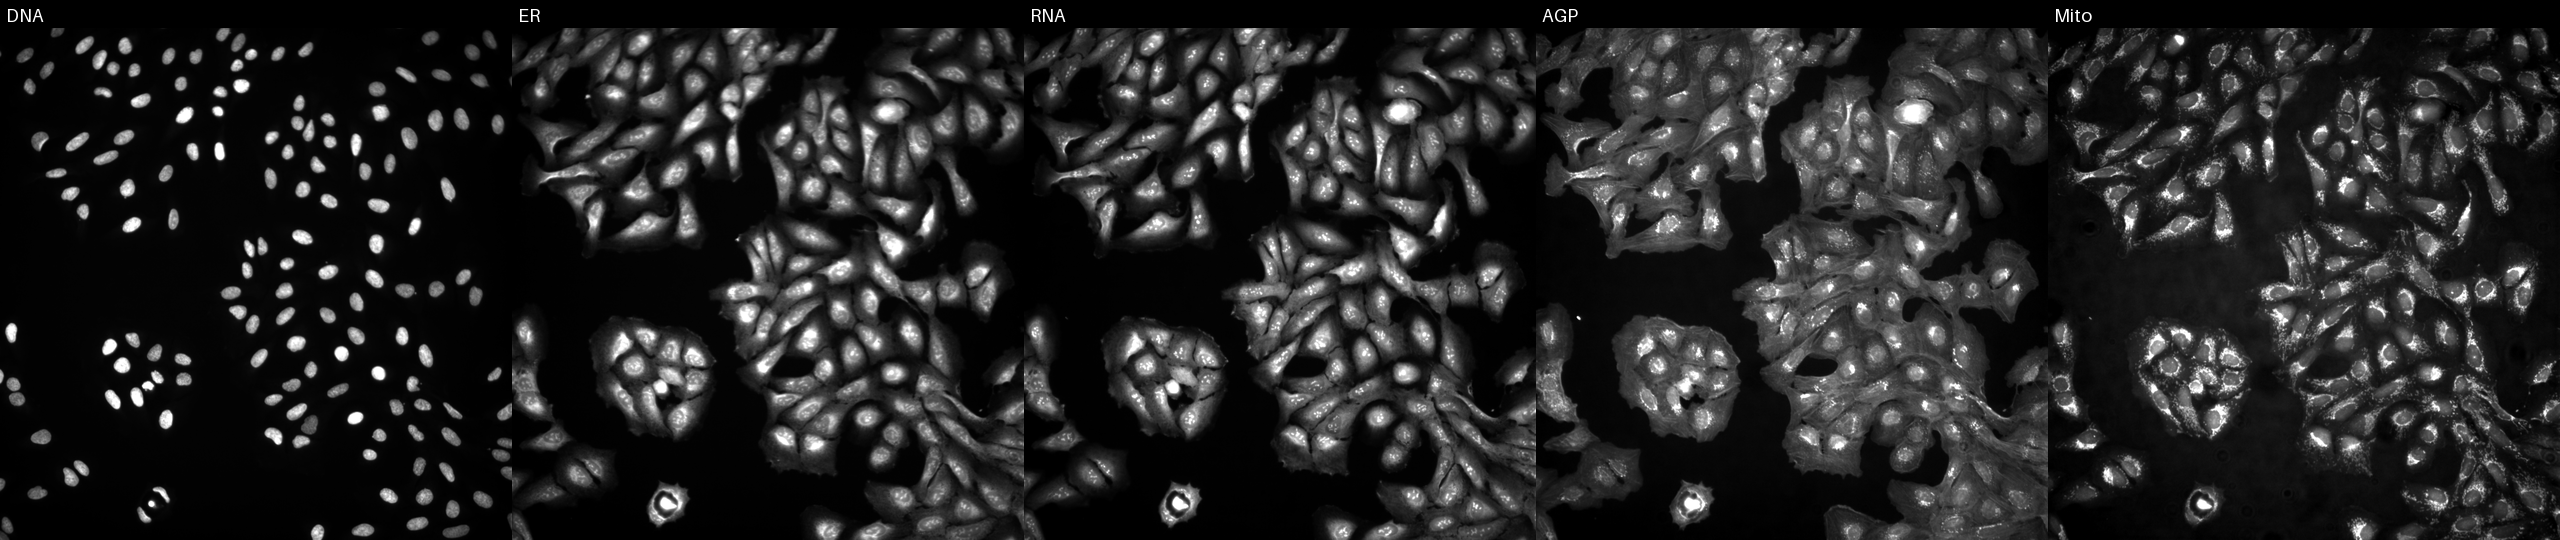
Five-channel Cell Painting image of U2OS cells untreated (empty-well control). The five panels, left to right, show DNA, ER, RNA, AGP, and Mito. Source 4, plate BR00124793, well B11.